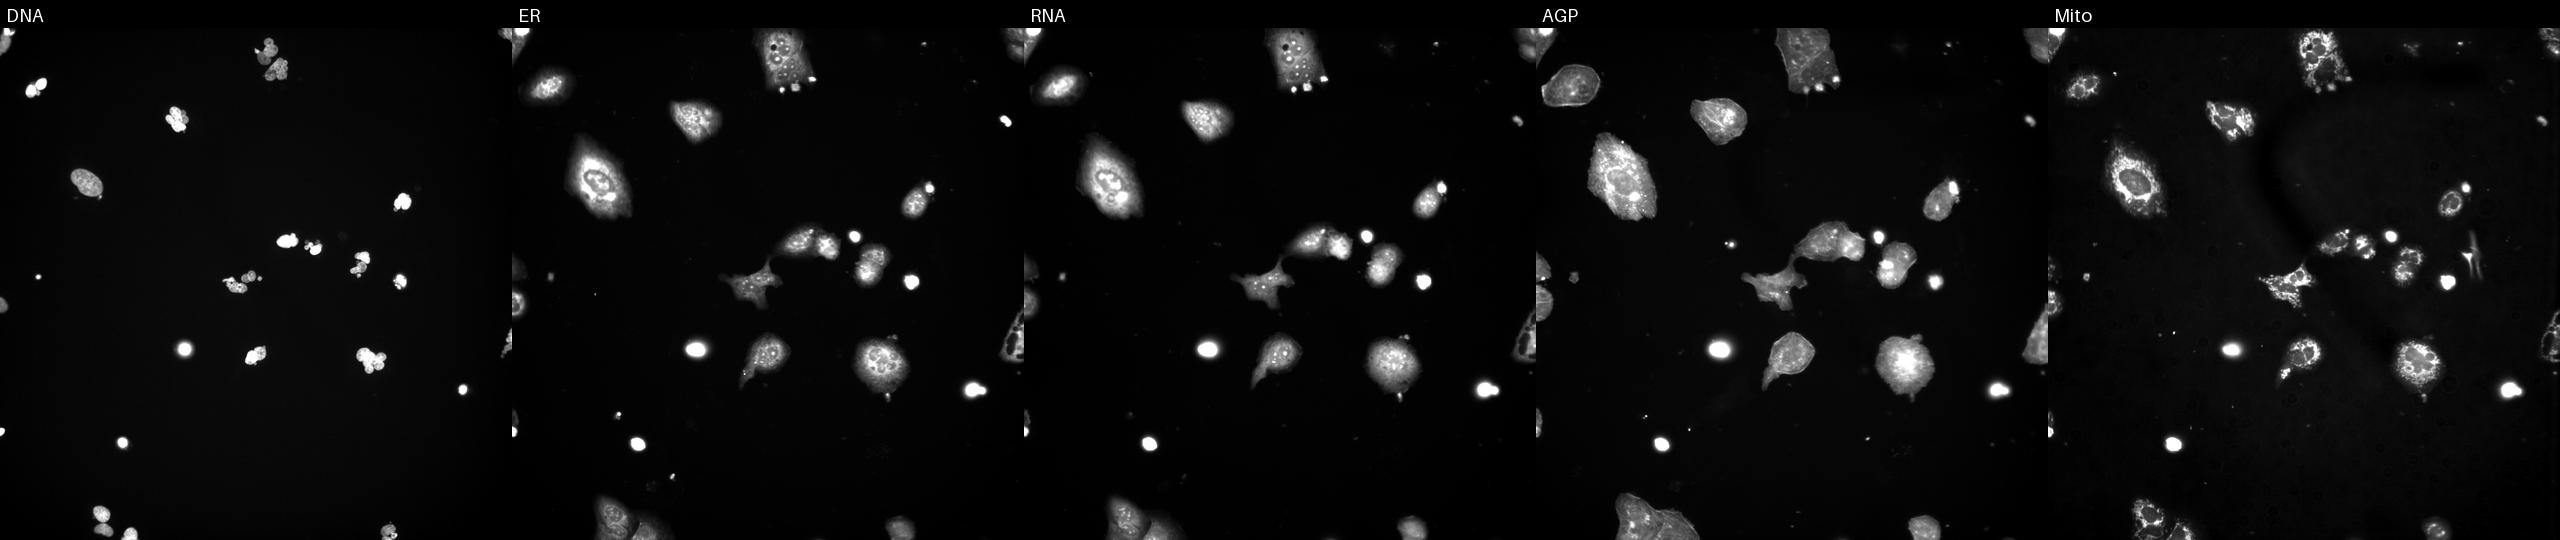
Five-channel Cell Painting image of U2OS cells perturbed with a small-molecule compound (InChIKey JOLJIIDDOBNFHW-UHFFFAOYSA-N). The five panels, left to right, show Hoechst 33342, concanavalin A, SYTO 14, phalloidin and WGA, MitoTracker. Source 3, plate JCPQC053, well H01.